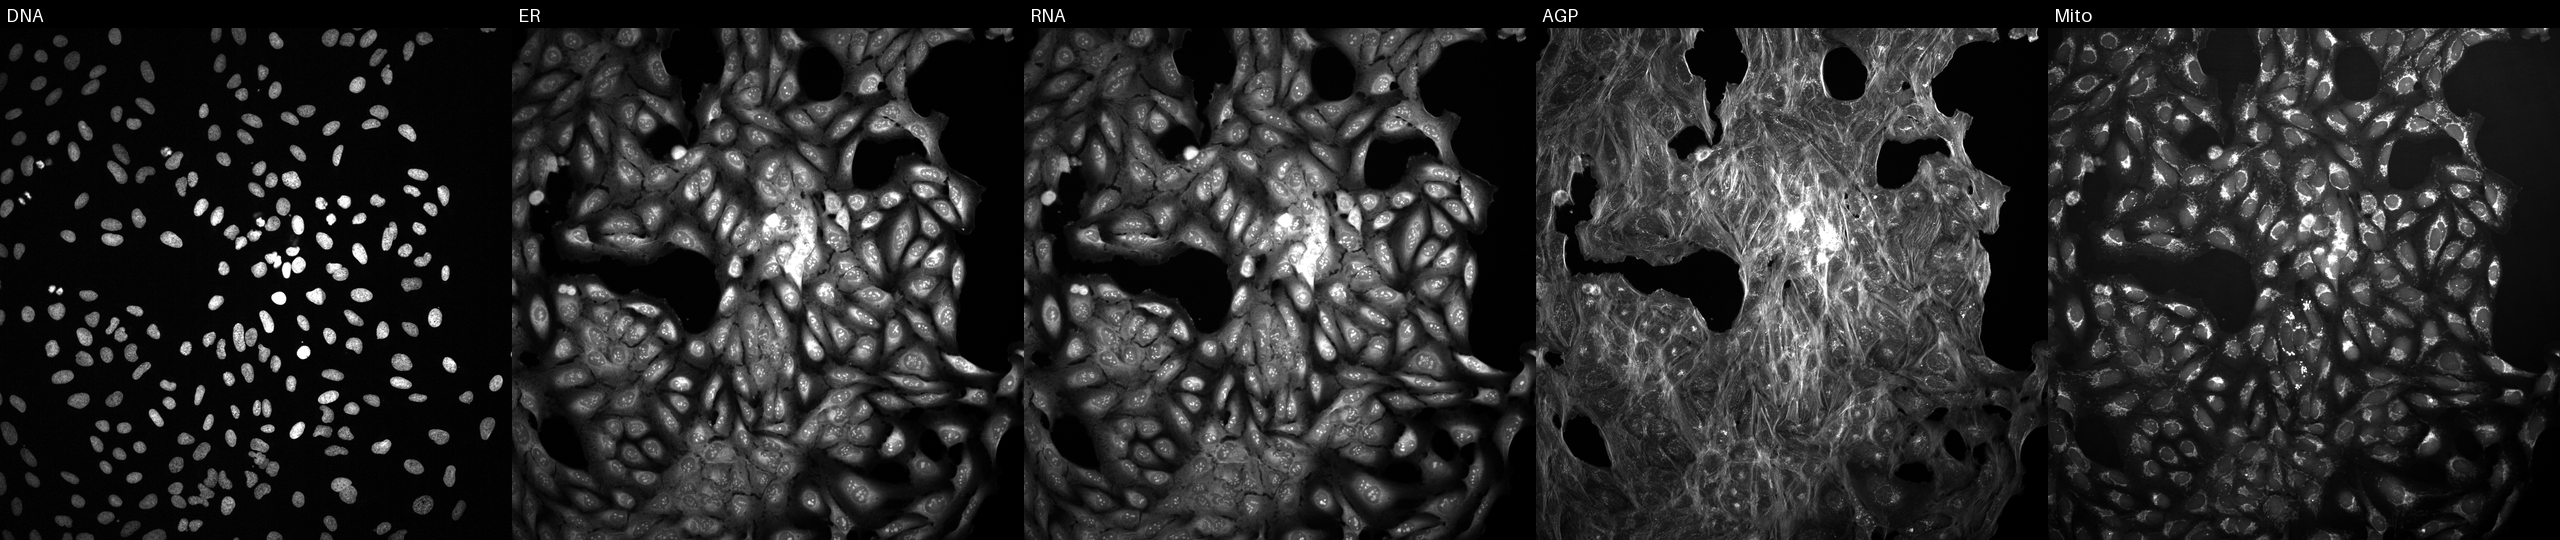
This image strip shows the five Cell Painting channels for a single field of U2OS cells perturbed with a small-molecule compound (JUMP id JCP2022_005628). The five panels, left to right, show DNA (nuclei); ER (endoplasmic reticulum); RNA (nucleoli and cytoplasmic RNA); AGP (actin cytoskeleton, Golgi, and plasma membrane); Mito (mitochondria).